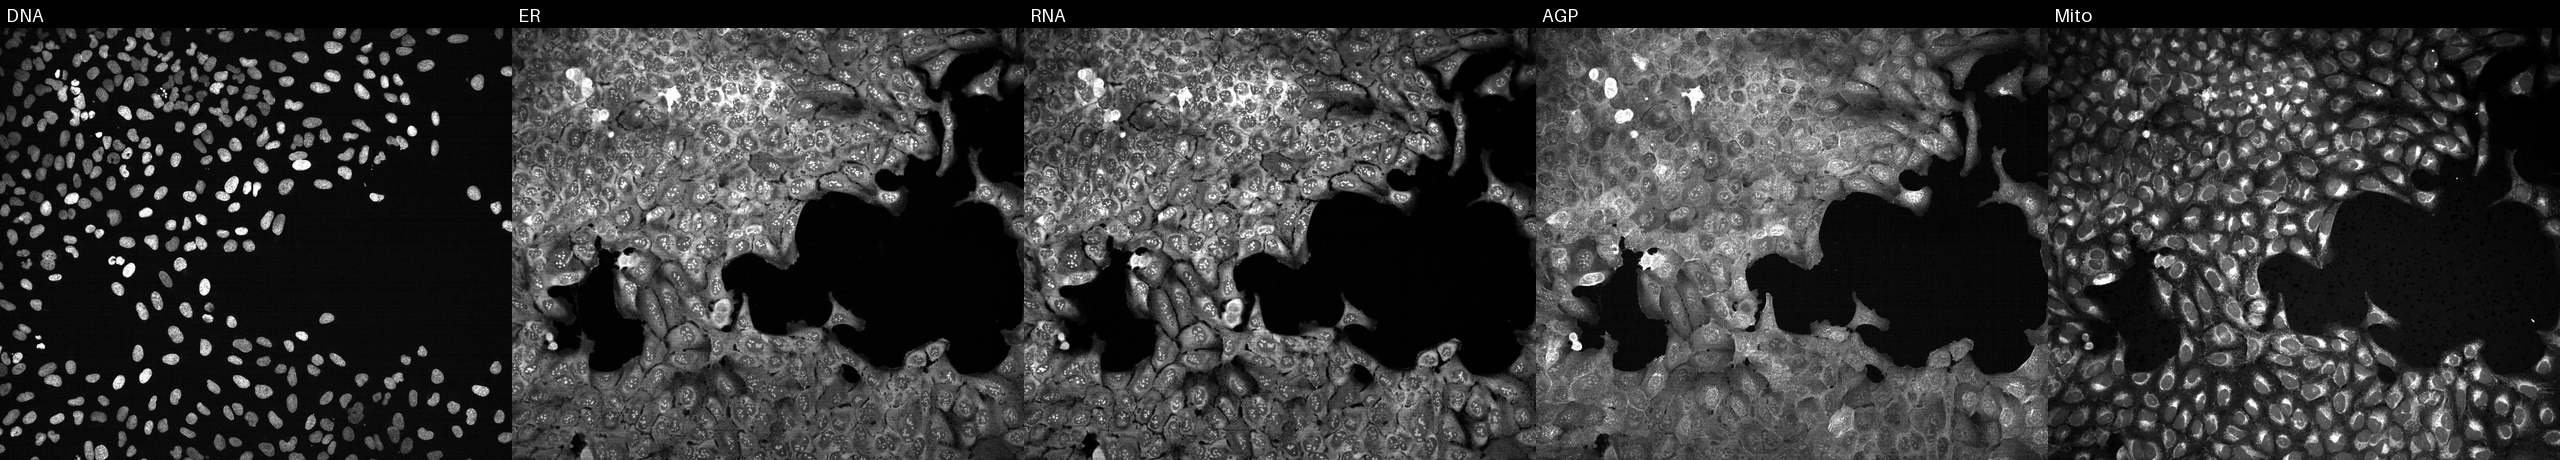
Five-channel Cell Painting image of U2OS cells following CRISPR knockout of AKAP14. The five panels, left to right, show DNA (nuclei); ER (endoplasmic reticulum); RNA (nucleoli and cytoplasmic RNA); AGP (actin cytoskeleton, Golgi, and plasma membrane); Mito (mitochondria).